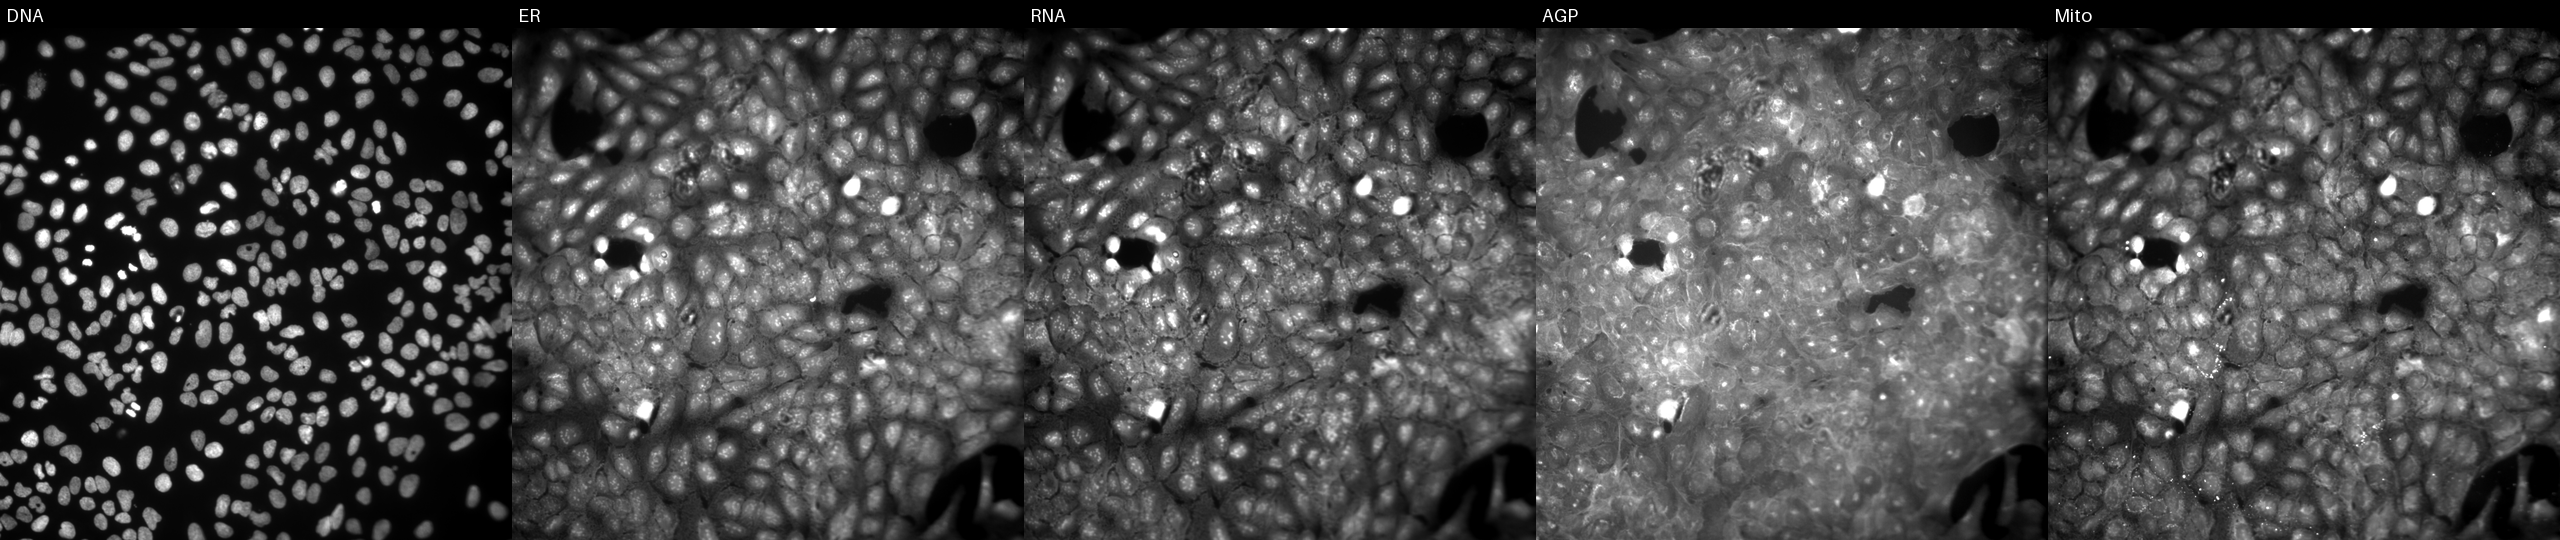
U2OS cells, Cell Painting assay, exposed to a small-molecule compound. Panels show, left to right, Hoechst 33342, concanavalin A, SYTO 14, phalloidin and WGA, MitoTracker. Each panel is percentile-stretched 16-bit fluorescence. Source 9, plate GR00003381, well AB44.